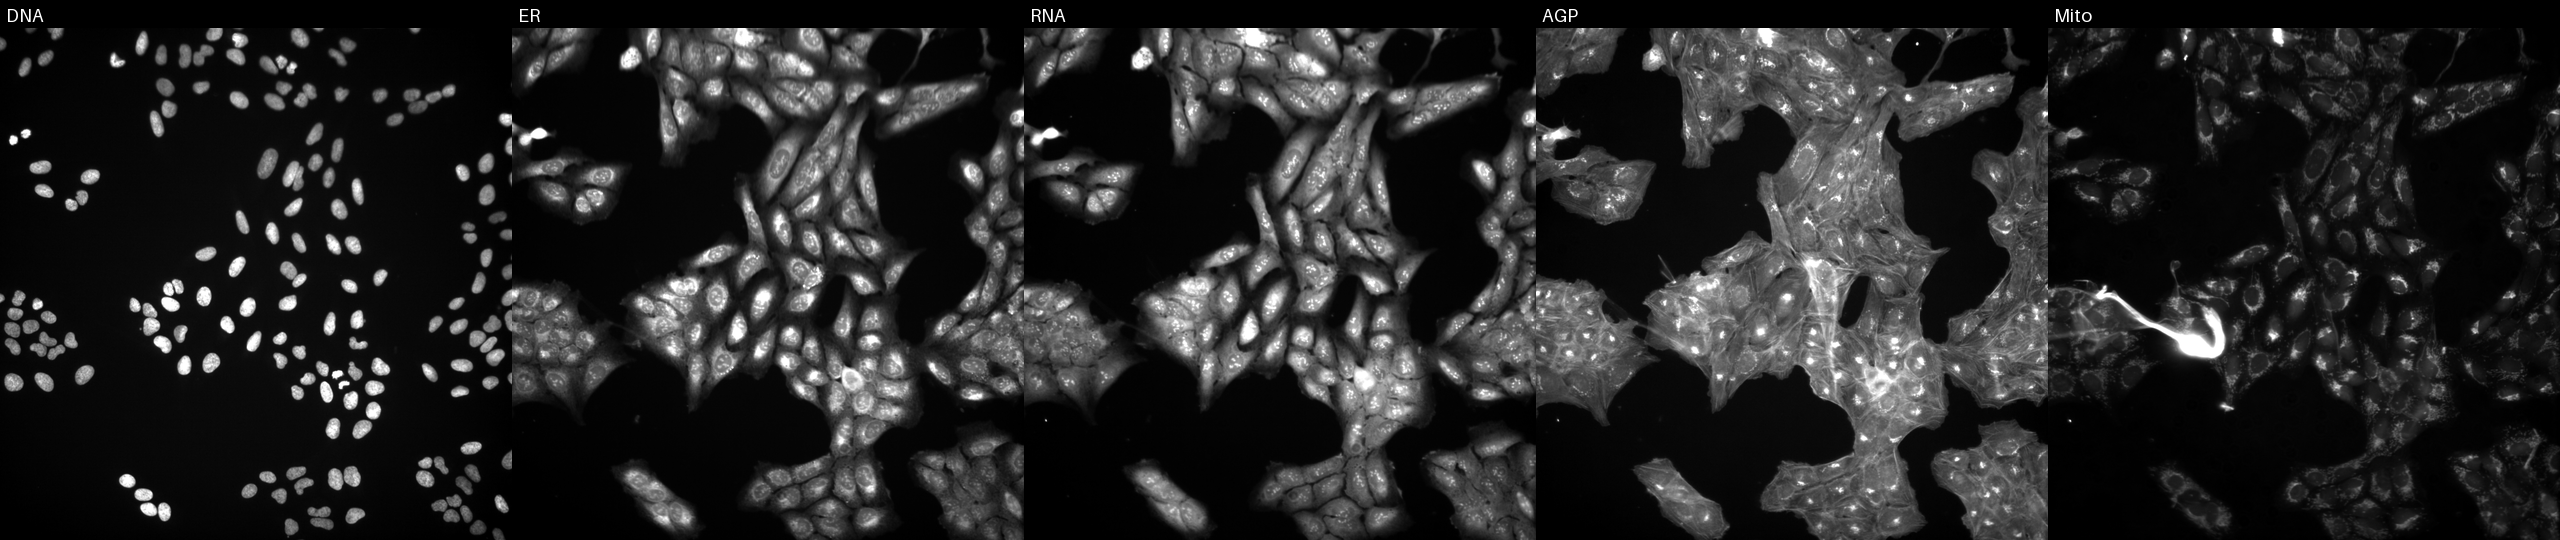
JUMP Cell Painting — COMPOUND plate. U2OS cells treated with a small-molecule compound (InChIKey FUANIRTWAKKGCG-UHFFFAOYSA-N) (JUMP id JCP2022_022949). The five panels, left to right, show DNA, ER, RNA, AGP, and Mito.